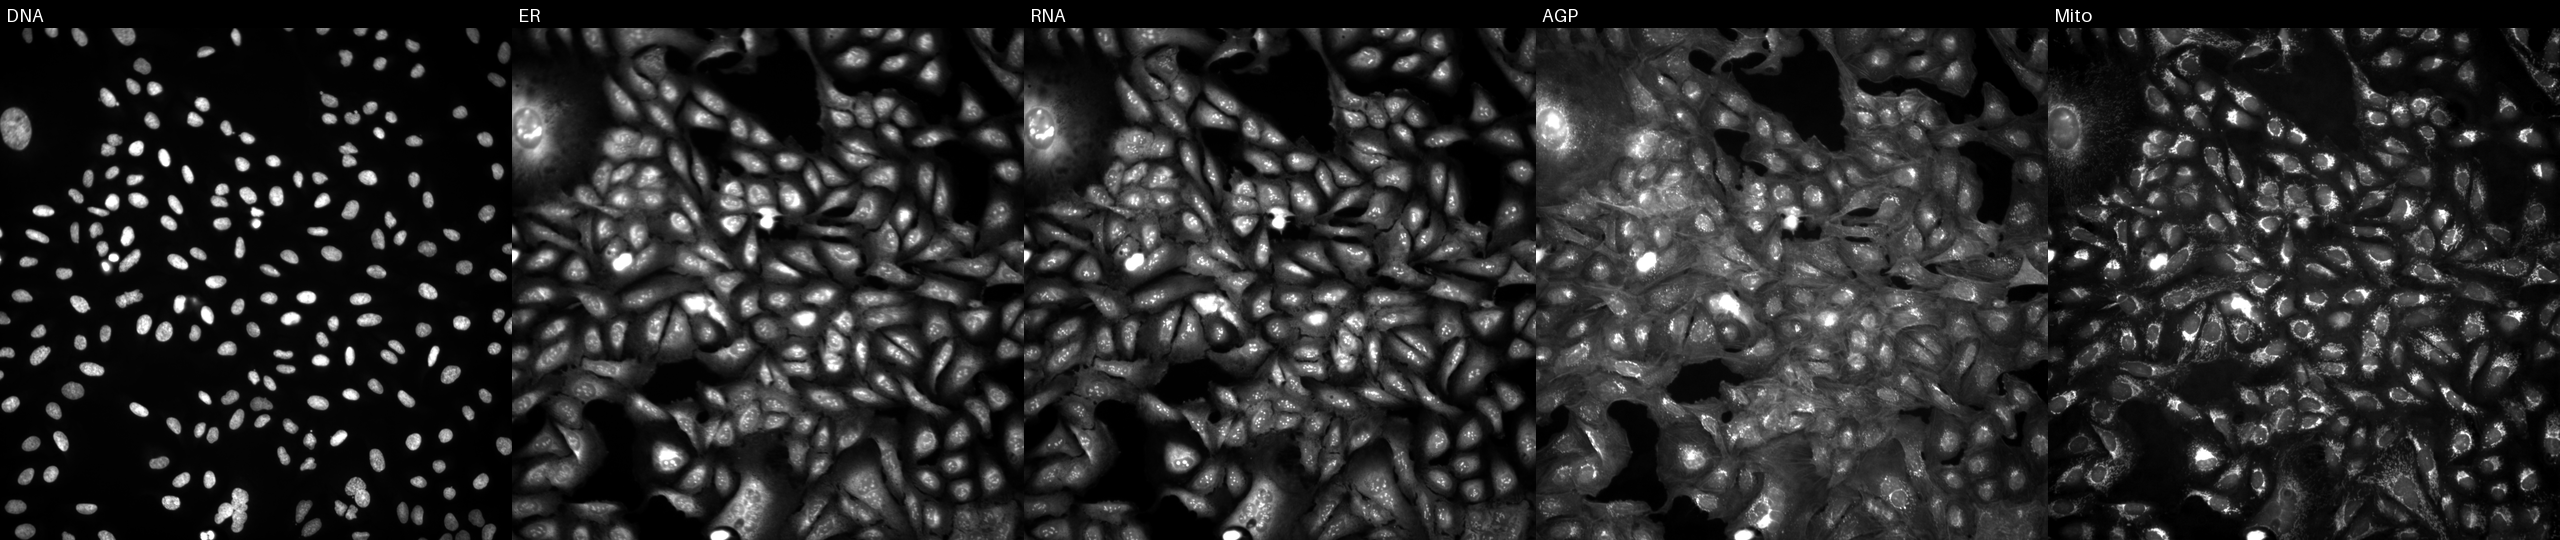
Five-channel Cell Painting image of U2OS cells untreated (empty-well control) (JUMP id JCP2022_999999). From left to right: Hoechst 33342, concanavalin A, SYTO 14, phalloidin and WGA, MitoTracker.